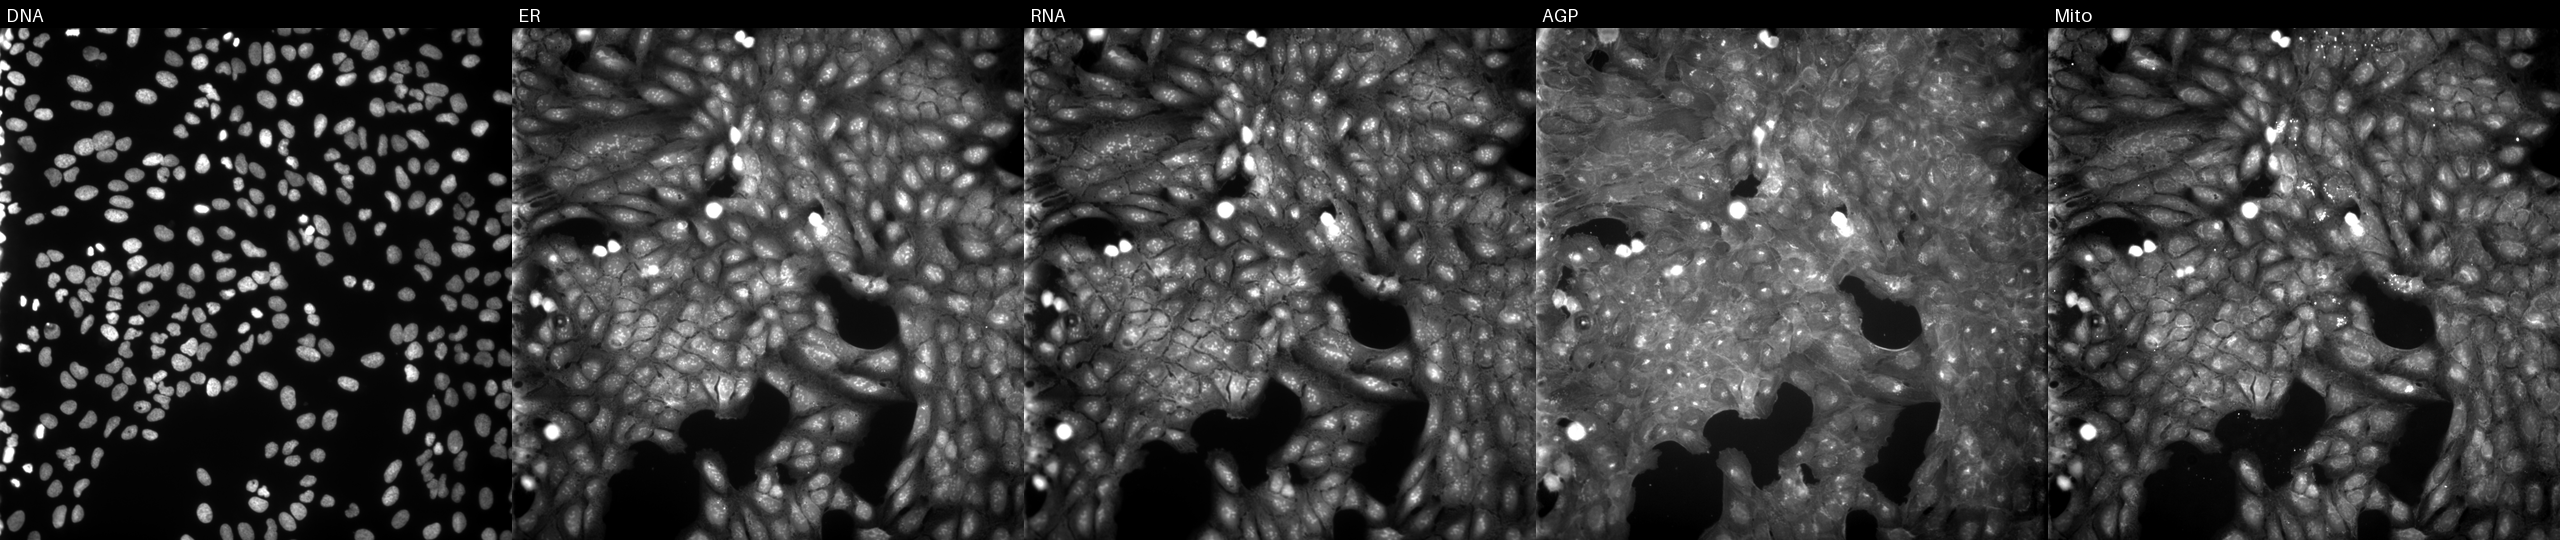
This image strip shows the five Cell Painting channels for a single field of U2OS cells perturbed with a small-molecule compound (InChIKey ZVFCHMUMAPGVRK-UHFFFAOYSA-N) [SMILES: COc1ccccc1N(CC(=O)Nc1cccc(C(F)(F)F)c1)S(C)(=O)=O] (JUMP id JCP2022_115887). Panels show, left to right, DNA (nuclei); ER (endoplasmic reticulum); RNA (nucleoli and cytoplasmic RNA); AGP (actin cytoskeleton, Golgi, and plasma membrane); Mito (mitochondria).